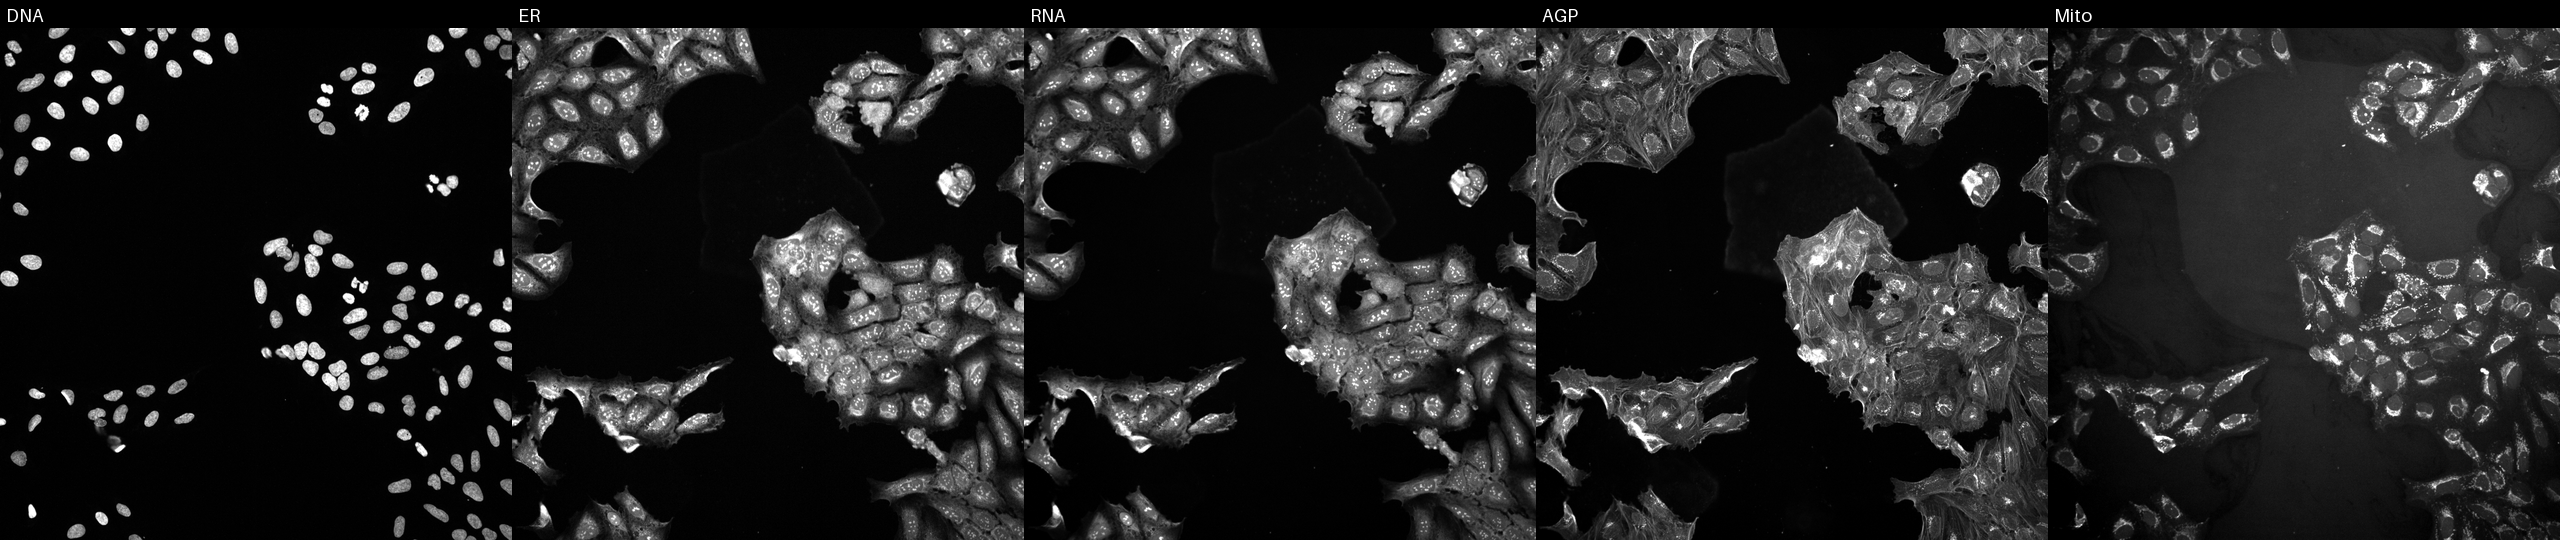
High-content fluorescence microscopy (Cell Painting). Cell line: U2OS. Perturbation: in an empty control well (no perturbation). Panels show, left to right, DNA, ER, RNA, AGP, and Mito.